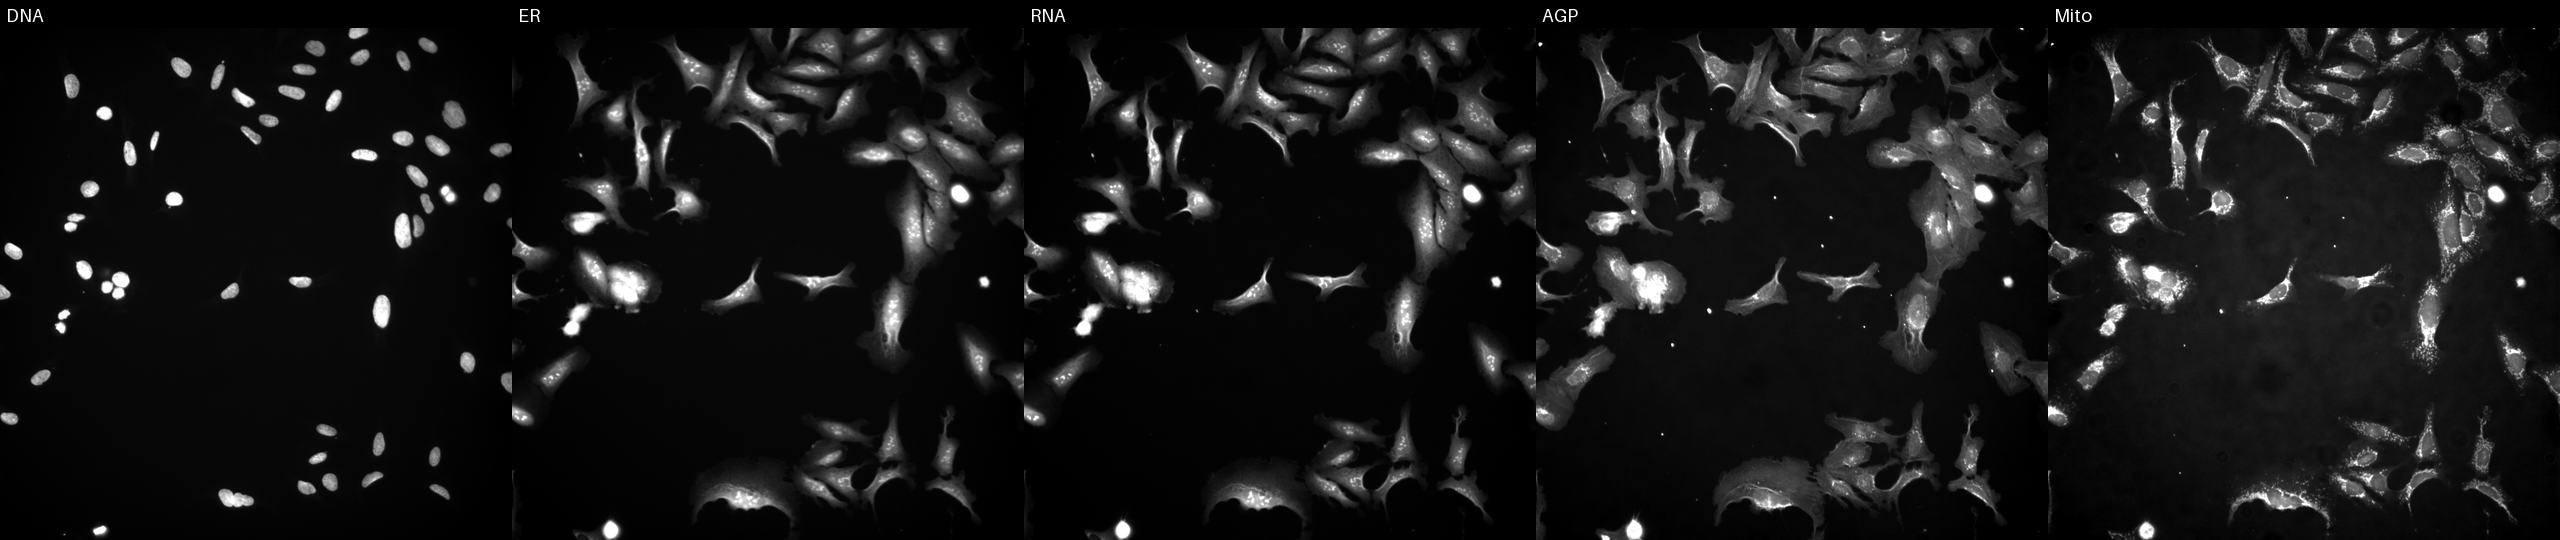
This image strip shows the five Cell Painting channels for a single field of U2OS cells overexpressing HMGB4 via ORF transduction (JUMP id JCP2022_912241). Panels show, left to right, Hoechst 33342, concanavalin A, SYTO 14, phalloidin and WGA, MitoTracker.